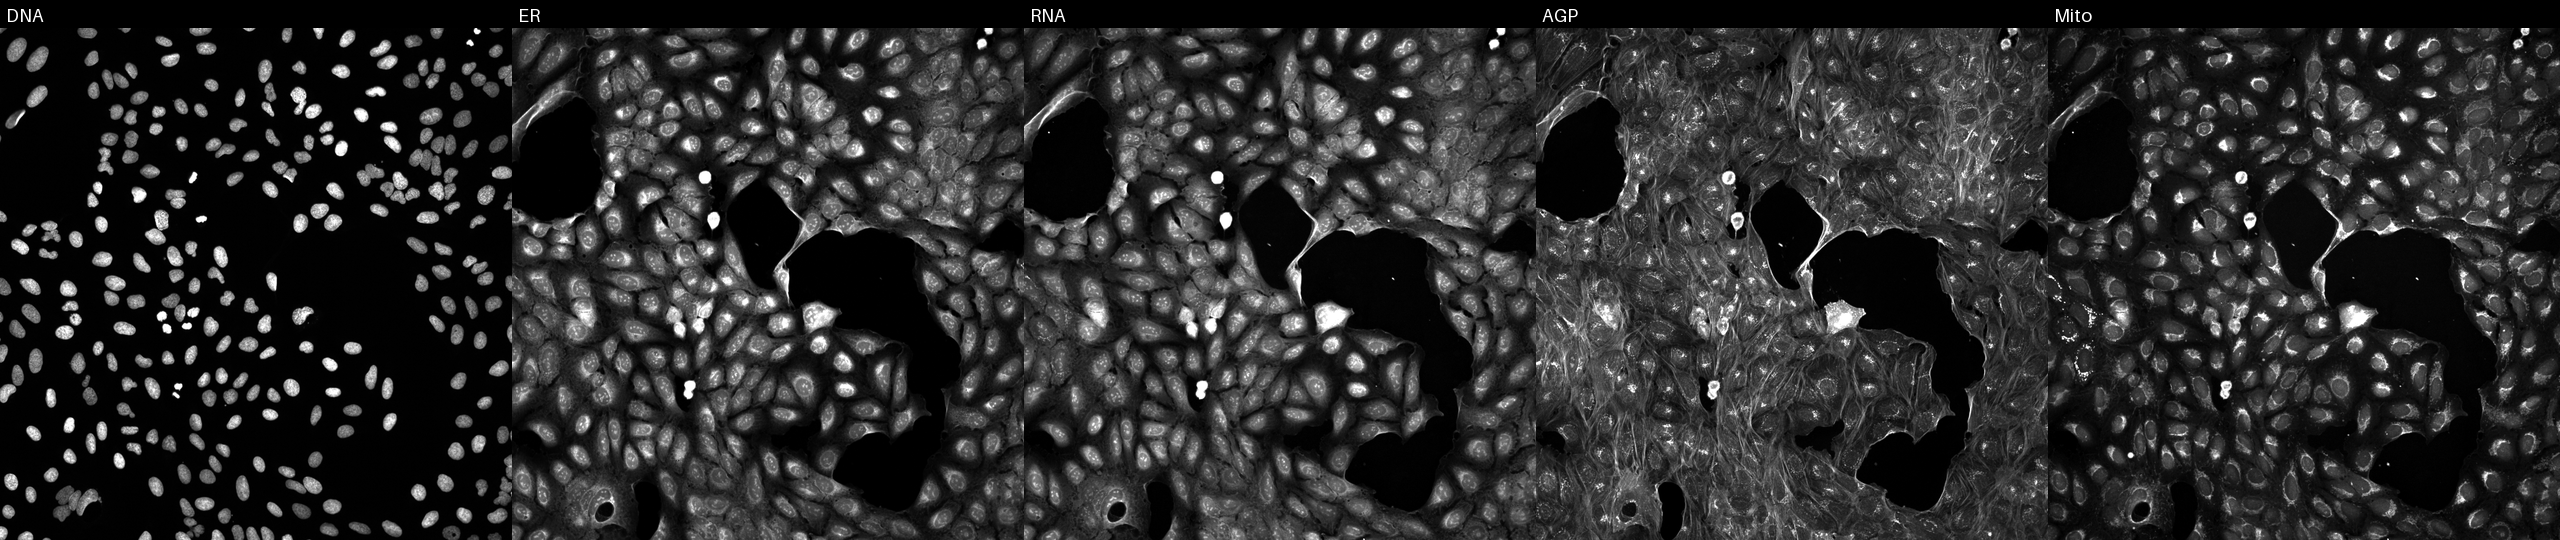
This image strip shows the five Cell Painting channels for a single field of U2OS cells perturbed with a small-molecule compound. The five panels, left to right, show Hoechst 33342, concanavalin A, SYTO 14, phalloidin and WGA, MitoTracker. Source 5, plate ACPJUM032, well C14.